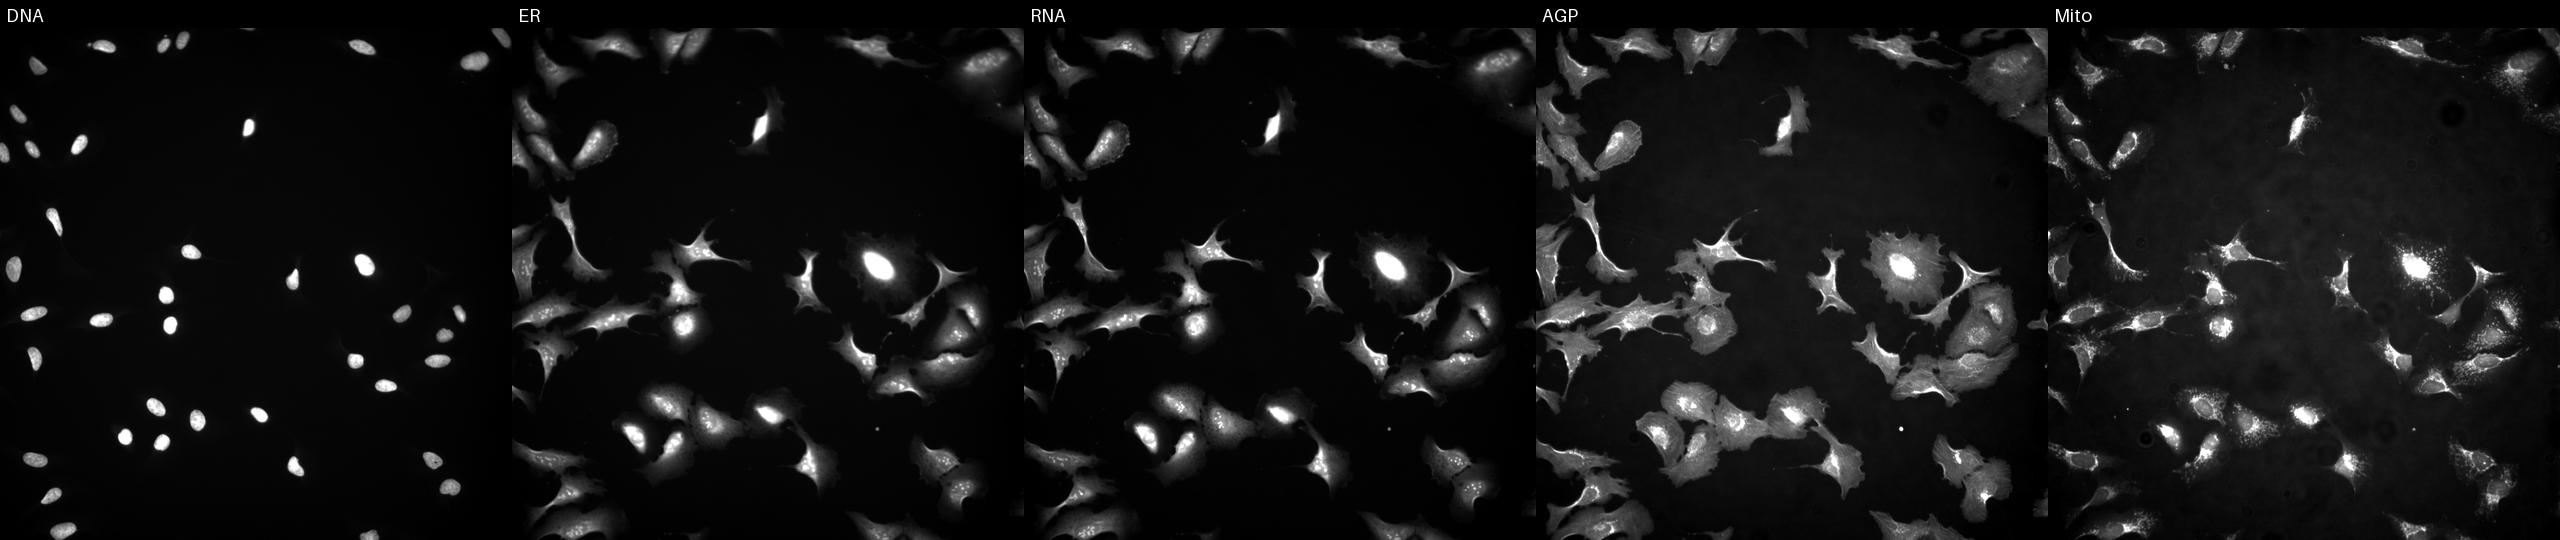
Channels (left→right): DNA (nuclei); ER (endoplasmic reticulum); RNA (nucleoli and cytoplasmic RNA); AGP (actin cytoskeleton, Golgi, and plasma membrane); Mito (mitochondria). U2OS osteosarcoma cells transduced with an ORF construct for SETBP1 (JUMP id JCP2022_902728). Cell Painting assay, JUMP-CP dataset.